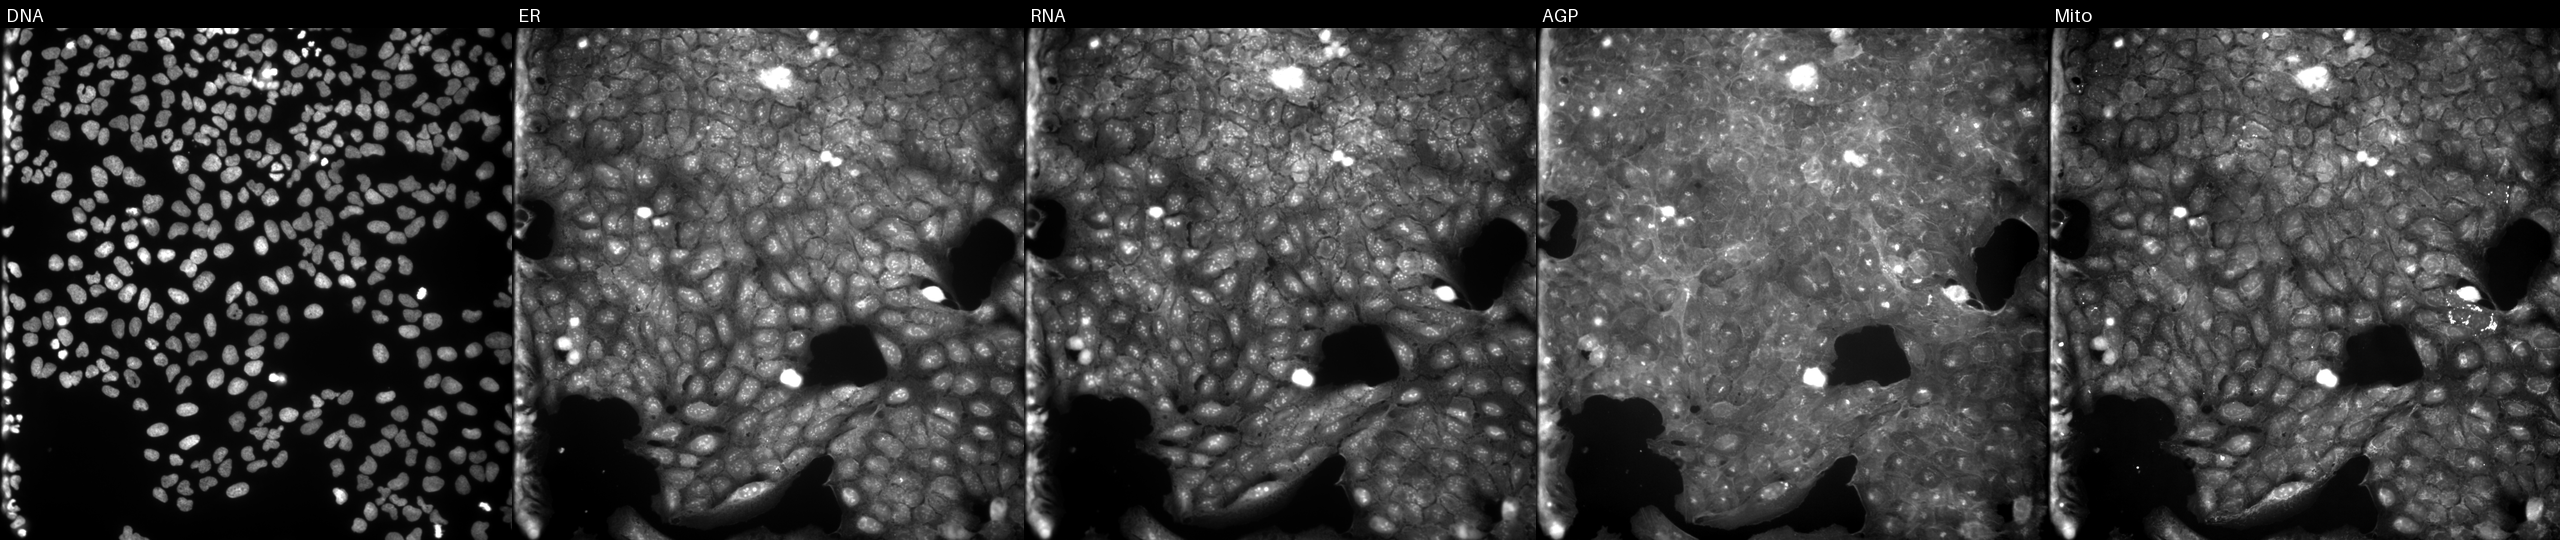
JUMP Cell Painting — COMPOUND plate. U2OS cells exposed to a small-molecule compound (InChIKey VBJKAIDMUUDGFV-UHFFFAOYSA-N). From left to right: DNA, ER, RNA, AGP, and Mito.